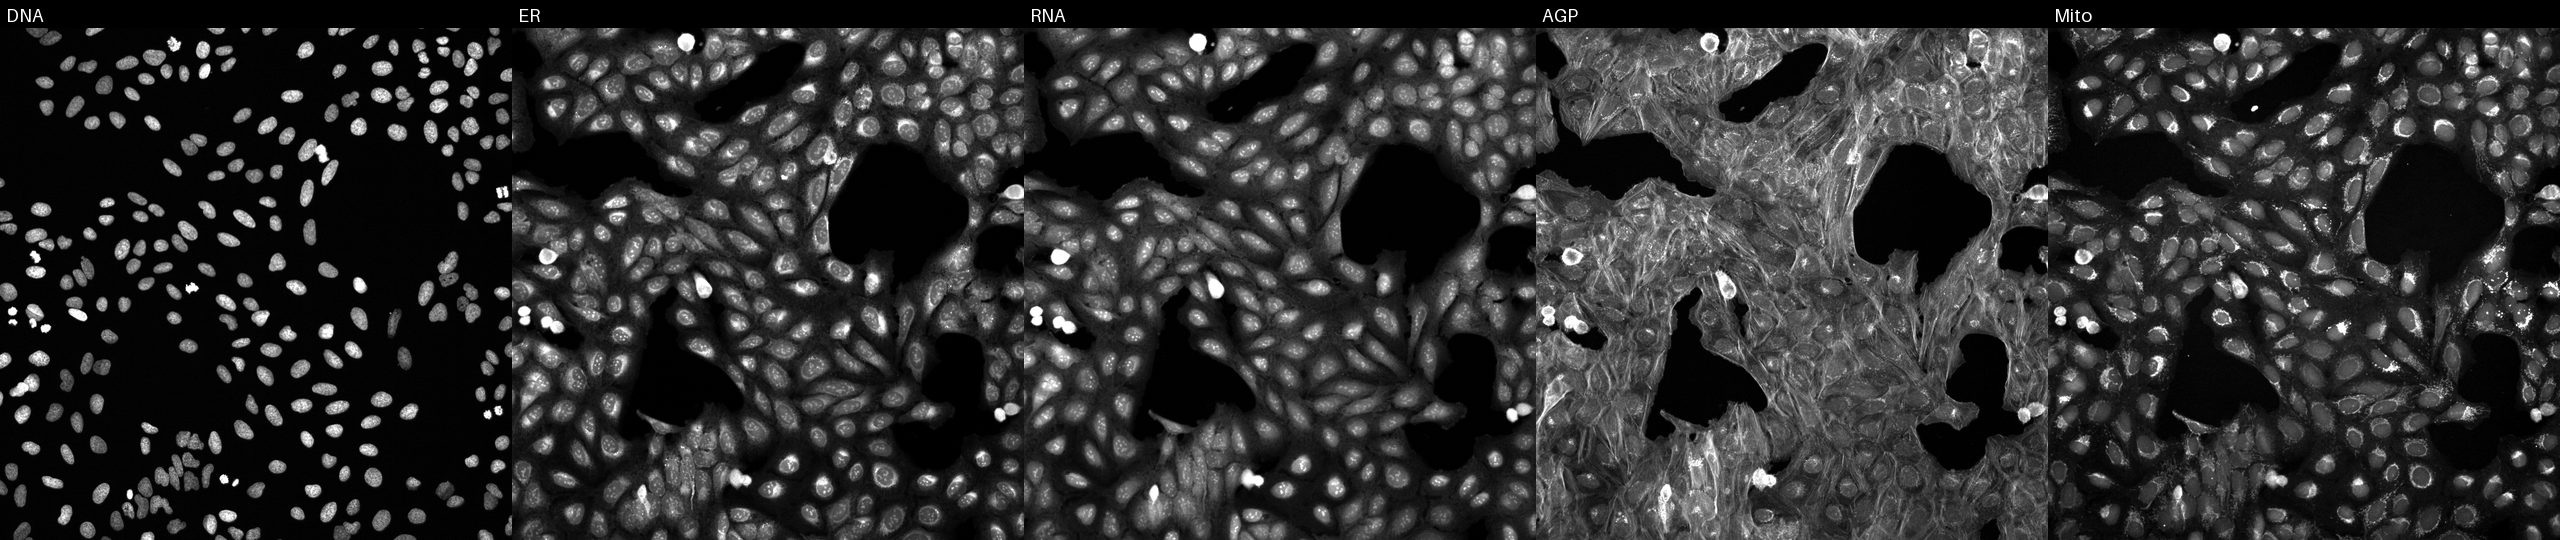
U2OS cells, Cell Painting assay, exposed to a small-molecule compound (InChIKey FPVKHBSQESCIEP-UHFFFAOYSA-N). Panels show, left to right, DNA (nuclei); ER (endoplasmic reticulum); RNA (nucleoli and cytoplasmic RNA); AGP (actin cytoskeleton, Golgi, and plasma membrane); Mito (mitochondria). Each panel is percentile-stretched 16-bit fluorescence. Source 6, plate 110000294901, well O04.